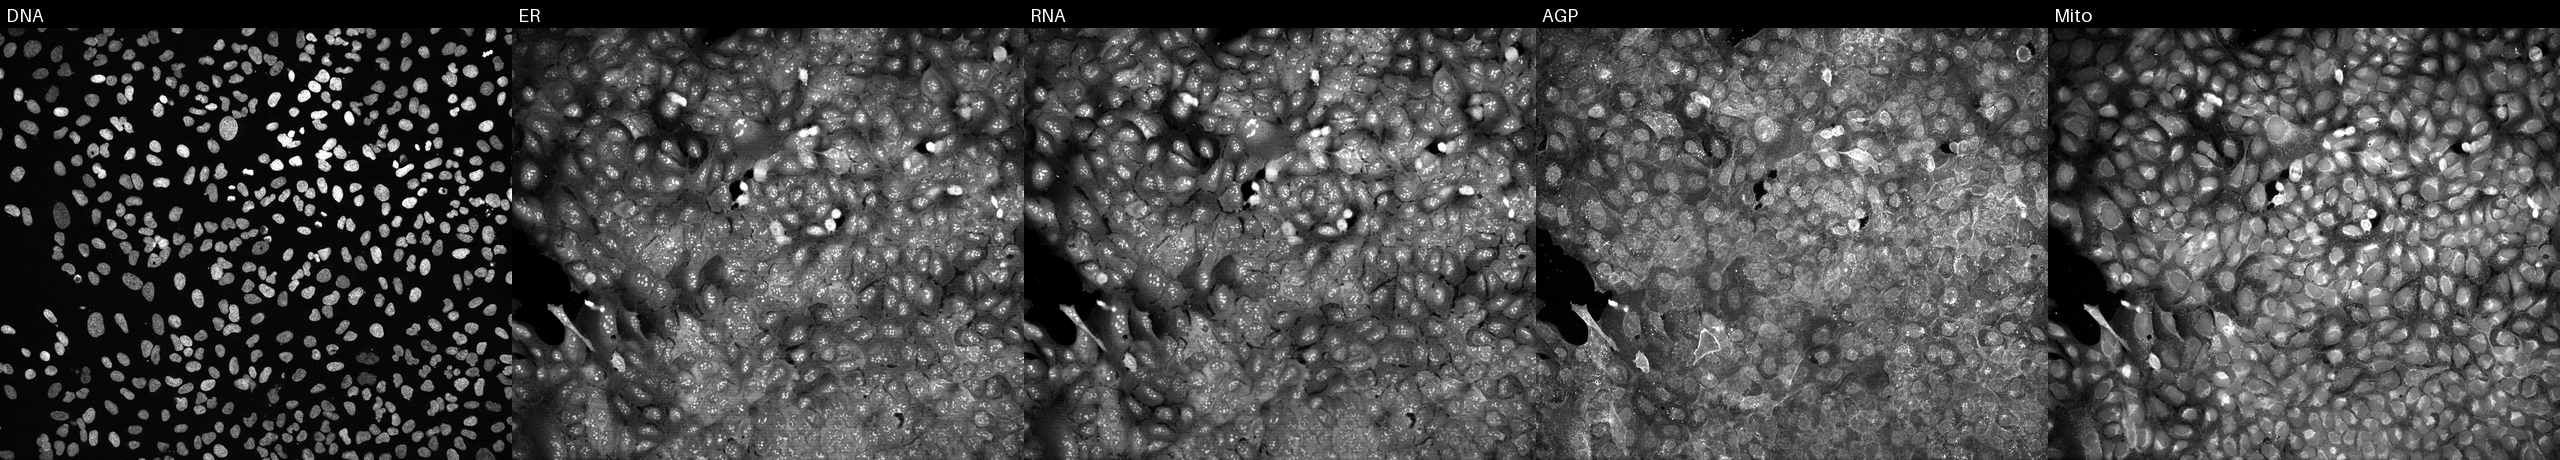
U2OS cells, Cell Painting assay, following CRISPR knockout of A4GNT. The five panels, left to right, show Hoechst 33342, concanavalin A, SYTO 14, phalloidin and WGA, MitoTracker. Each panel is percentile-stretched 16-bit fluorescence.